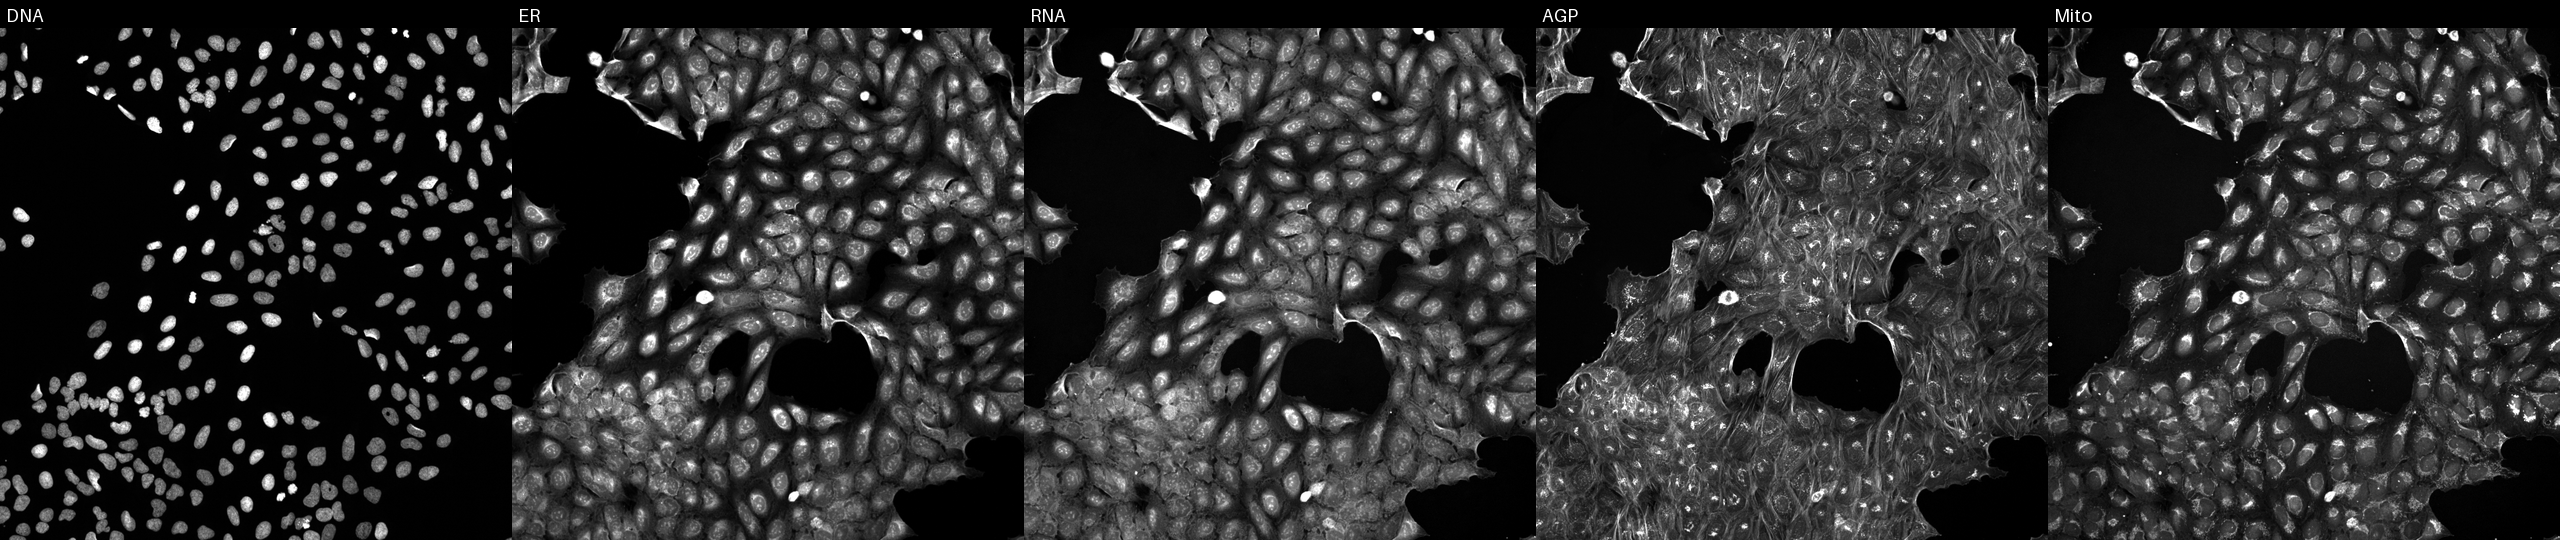
This image strip shows the five Cell Painting channels for a single field of U2OS cells exposed to a small-molecule compound (InChIKey CXUCKELNYMZTRT-UHFFFAOYSA-N) (JUMP id JCP2022_014114). From left to right: DNA, ER, RNA, AGP, and Mito. Source 5, plate ACPJUM051, well B14.